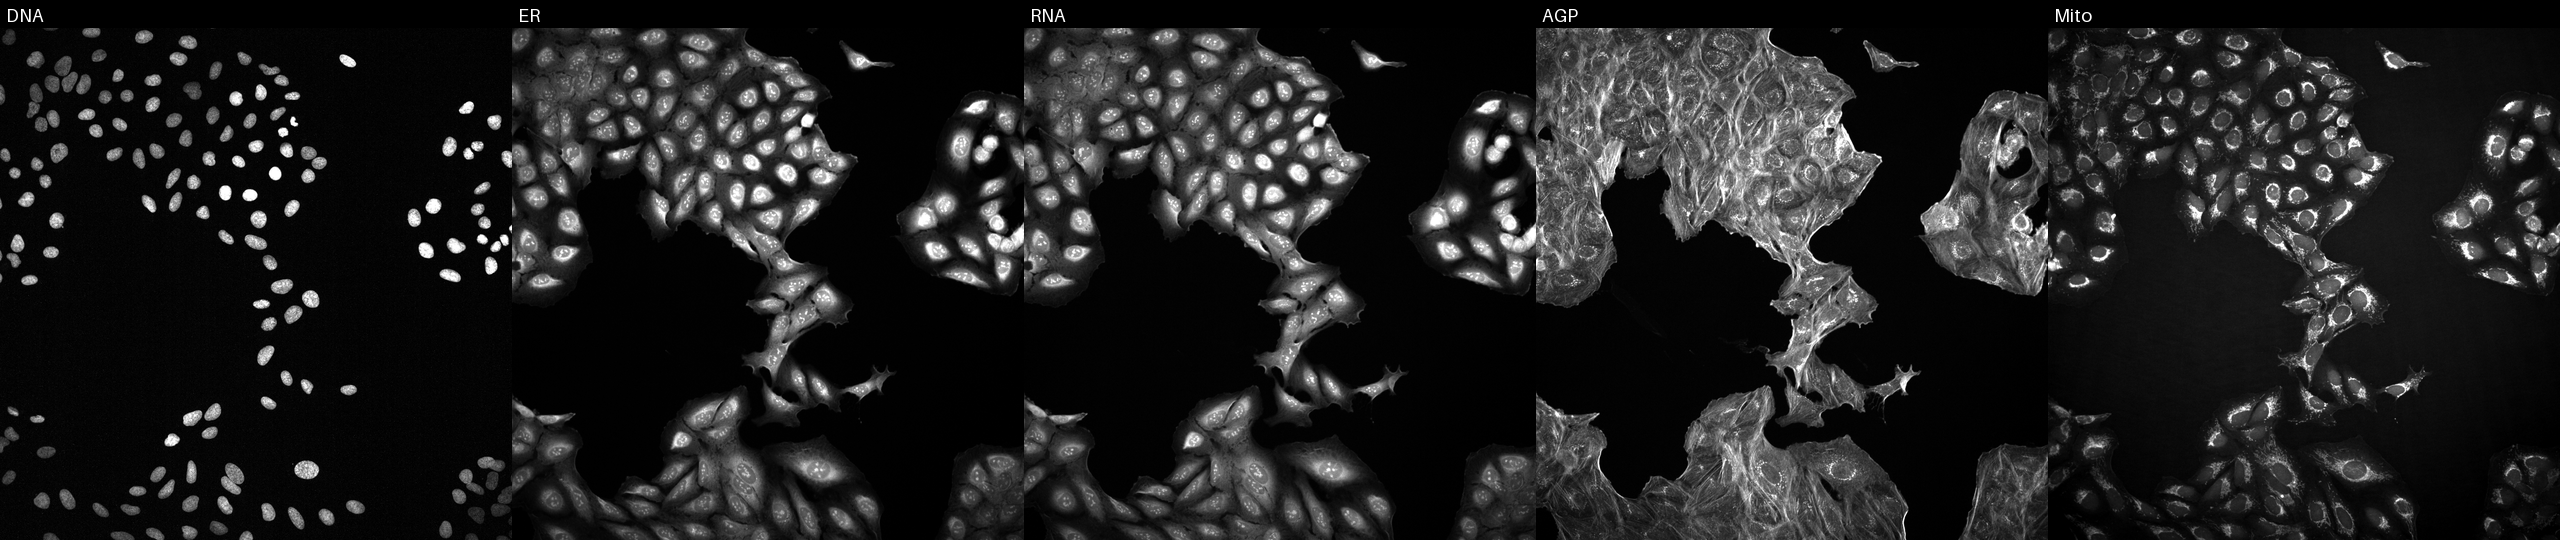
This image strip shows the five Cell Painting channels for a single field of U2OS cells exposed to DMSO alone as a negative control (JUMP id JCP2022_033924). From left to right: DNA, ER, RNA, AGP, and Mito.